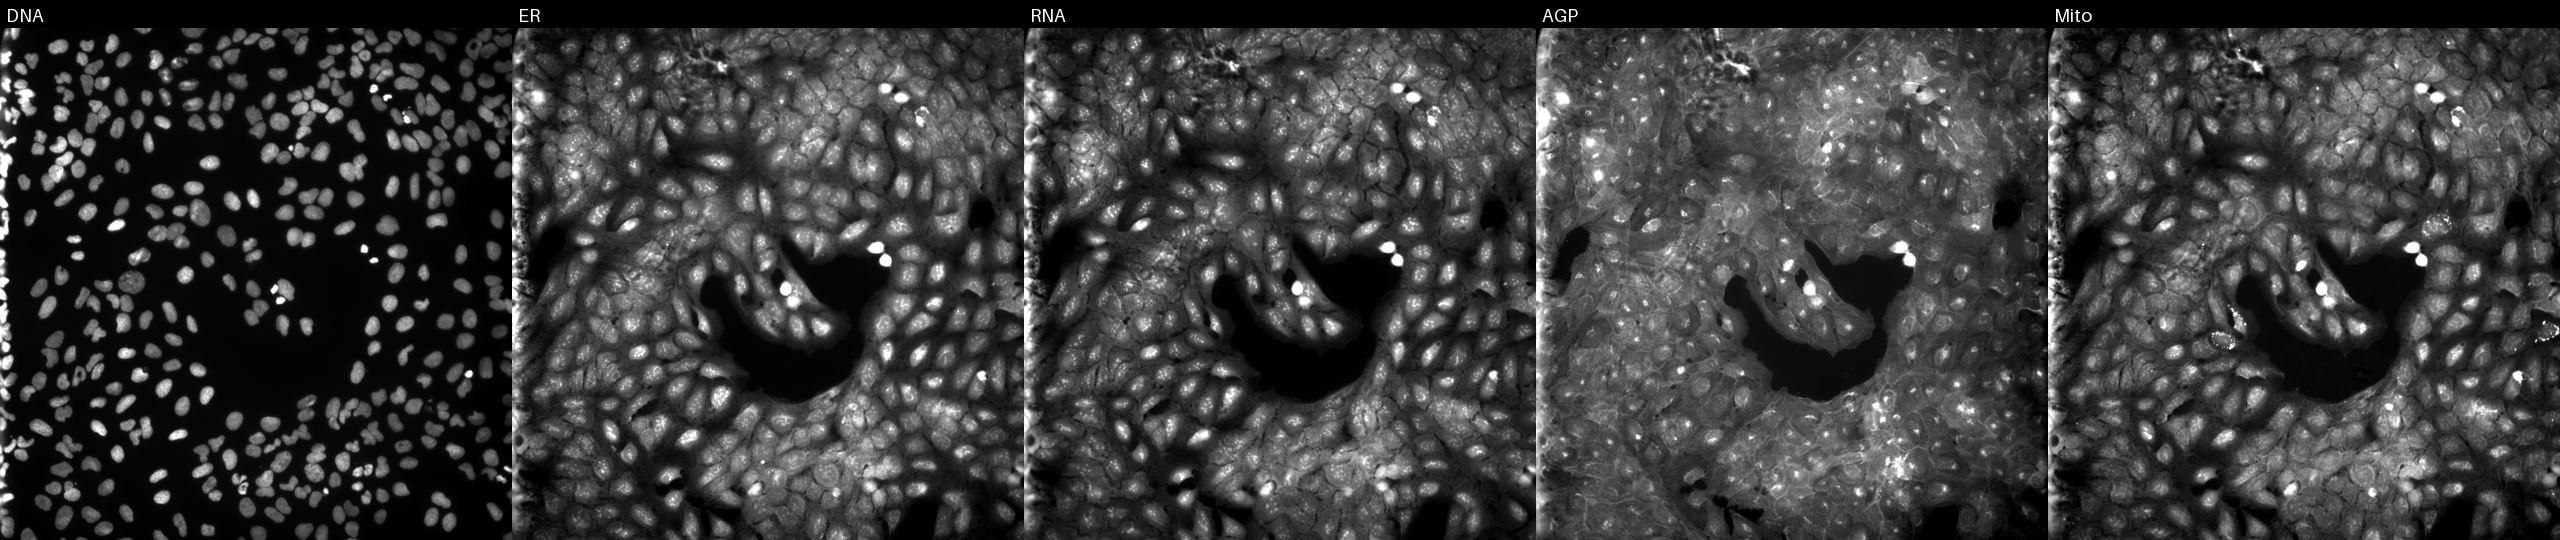
High-content fluorescence microscopy (Cell Painting). Cell line: U2OS. Perturbation: perturbed with a small-molecule compound. Panels show, left to right, DNA (nuclei); ER (endoplasmic reticulum); RNA (nucleoli and cytoplasmic RNA); AGP (actin cytoskeleton, Golgi, and plasma membrane); Mito (mitochondria).